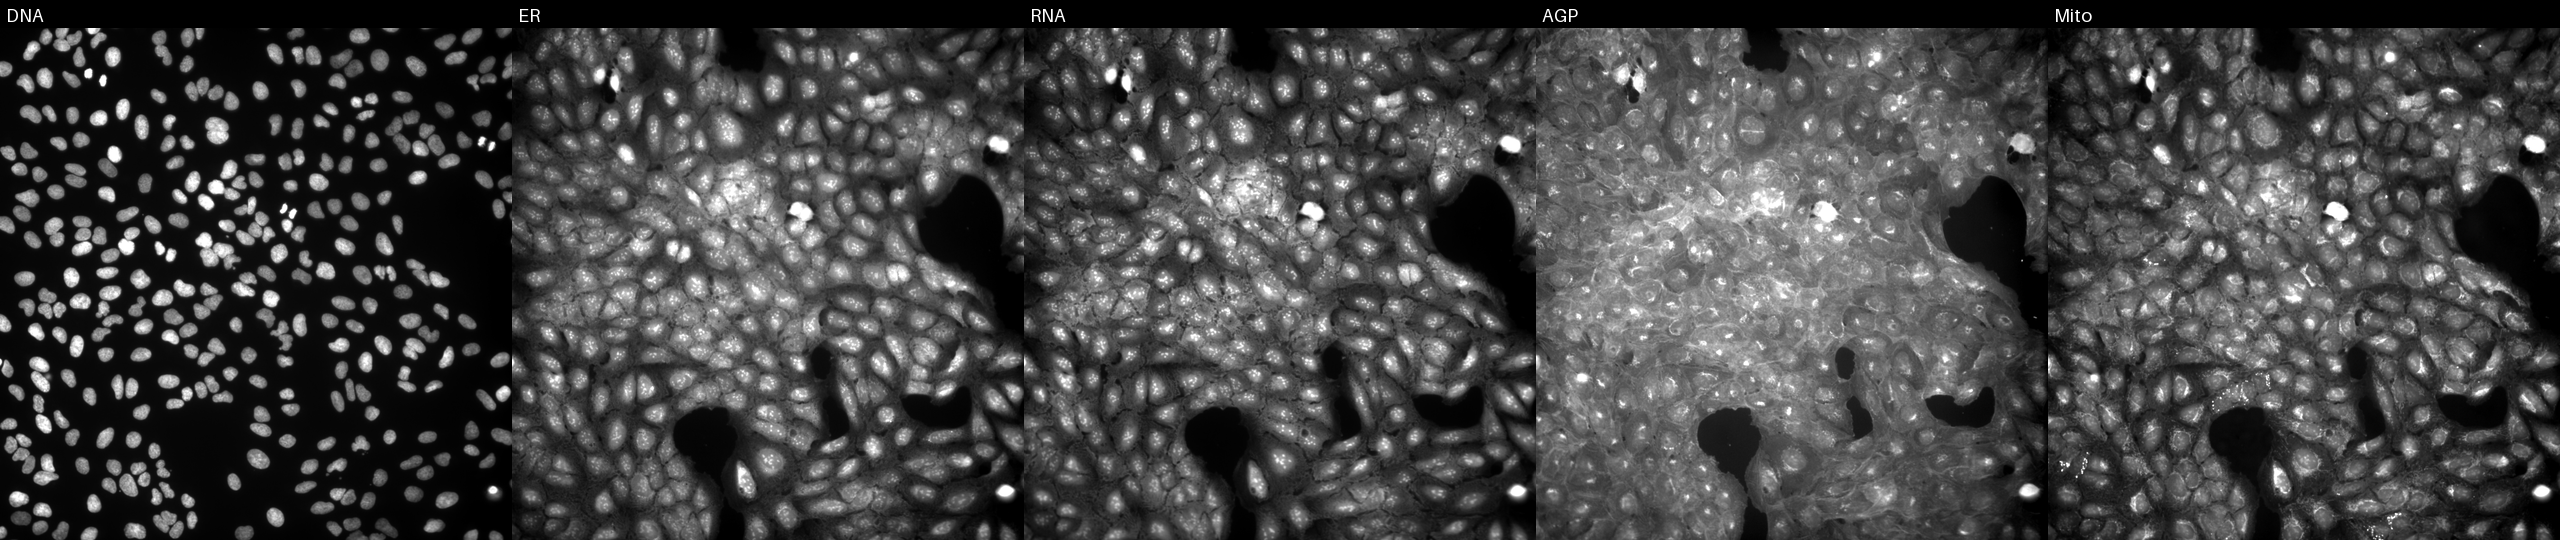
U2OS cells, Cell Painting assay, treated with a small-molecule compound (InChIKey YERKYBKIMUQJGT-UHFFFAOYSA-N) (JUMP id JCP2022_107985). From left to right: DNA, ER, RNA, AGP, and Mito. Each panel is percentile-stretched 16-bit fluorescence.